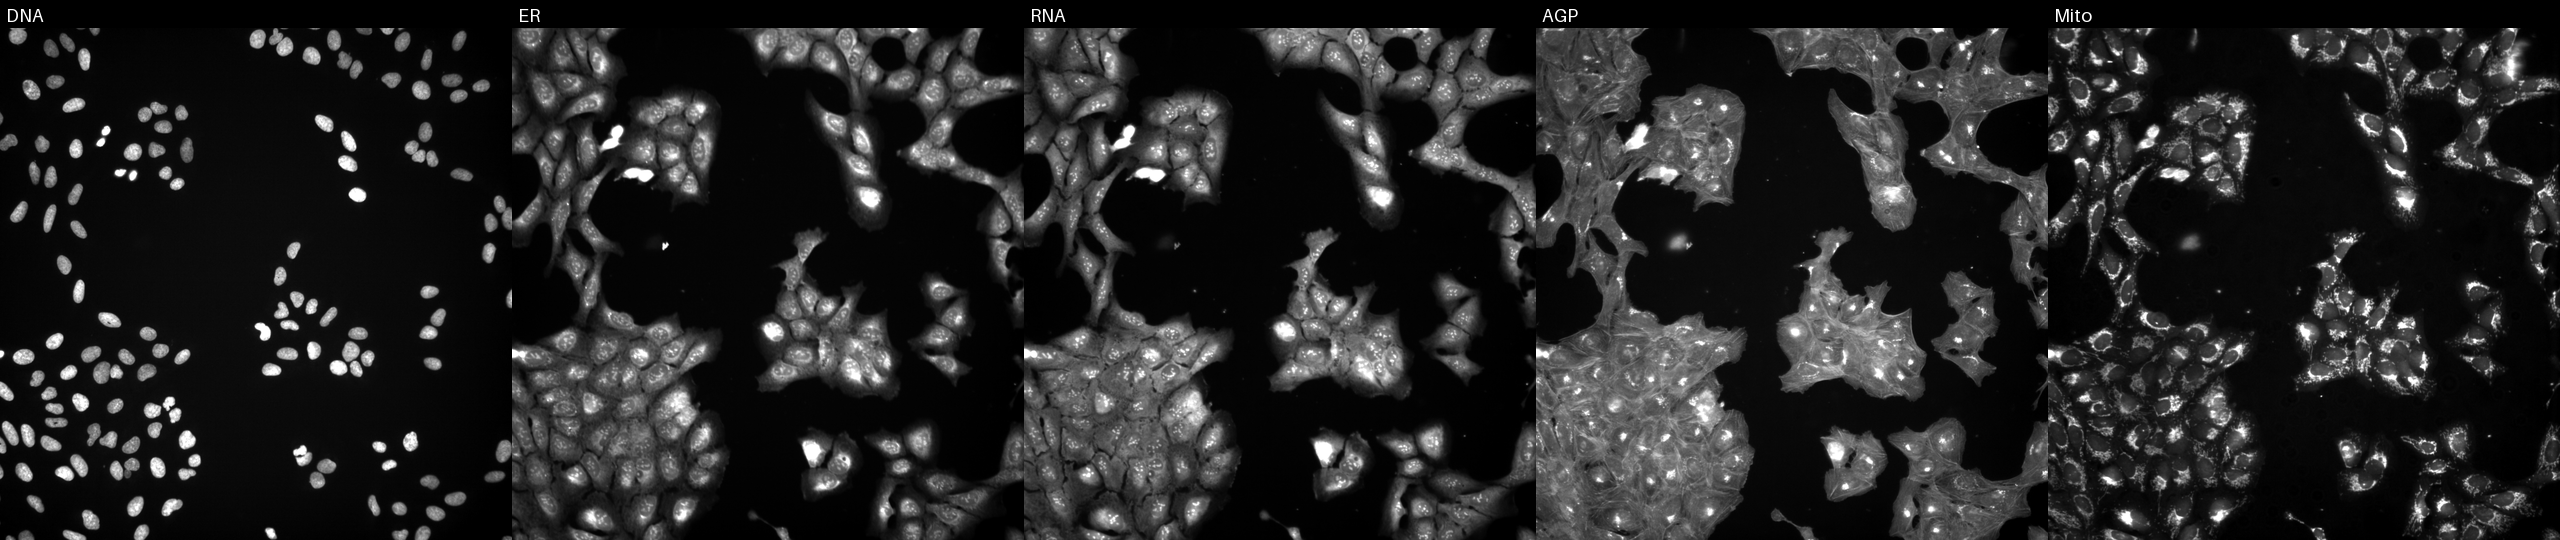
High-content fluorescence microscopy (Cell Painting). Cell line: U2OS. Perturbation: exposed to a small-molecule compound. The five panels, left to right, show Hoechst 33342, concanavalin A, SYTO 14, phalloidin and WGA, MitoTracker.